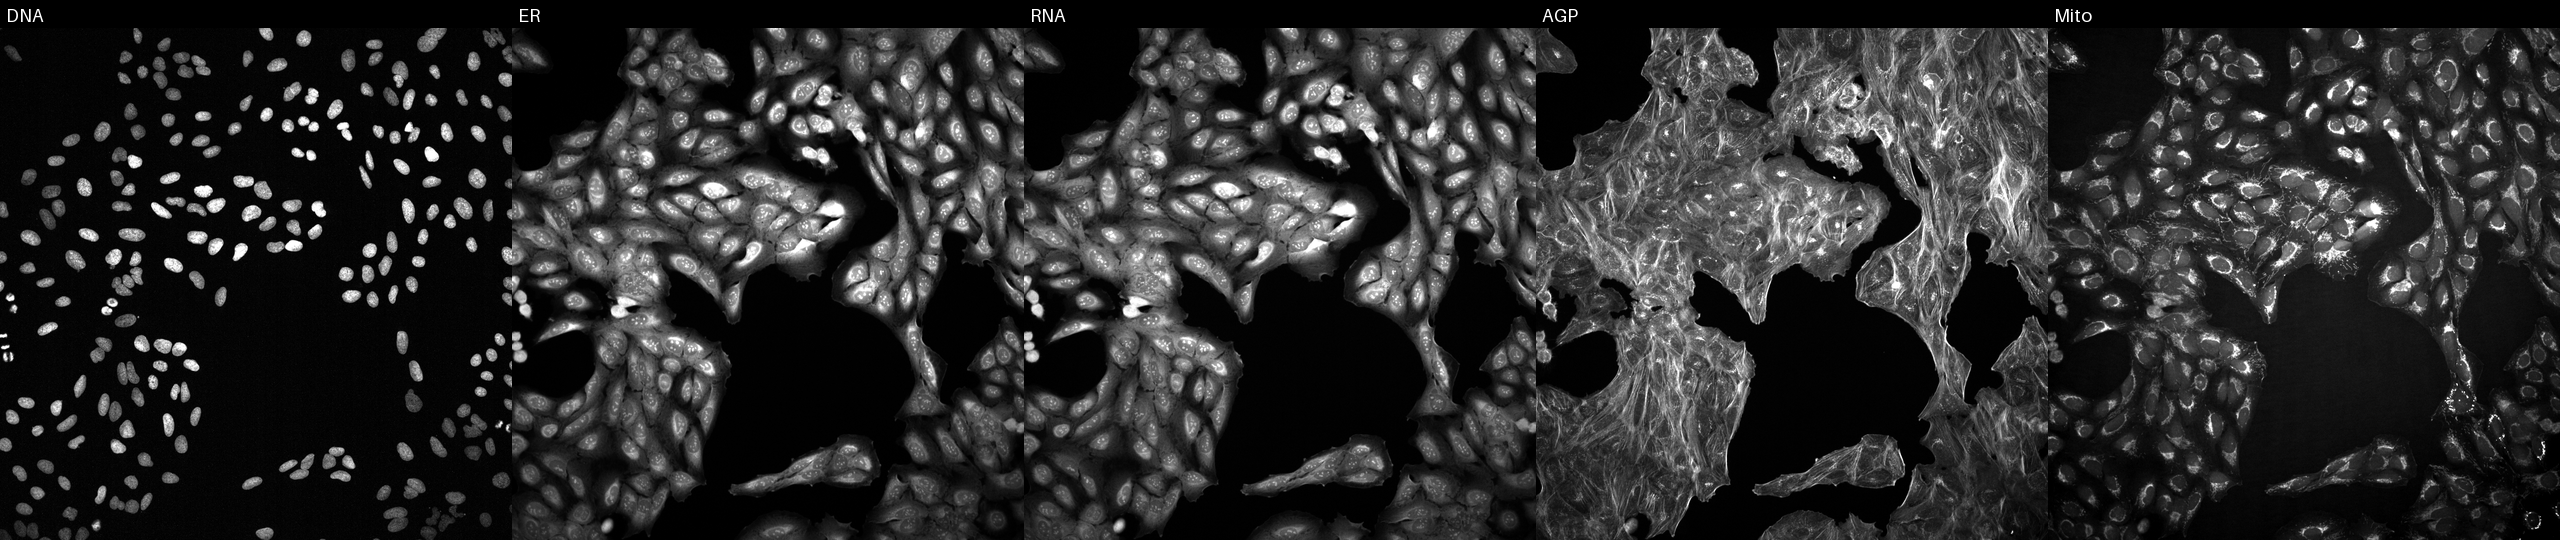
U2OS cells, Cell Painting assay, perturbed with a small-molecule compound (InChIKey KHBFLQOLIZAPAZ-UHFFFAOYSA-N) [SMILES: Cc1[nH]cnc1-c1nnc2n1-c1ccc(Br)cc1C(c1ccccc1Cl)=NC2]. Channels (left→right): DNA, ER, RNA, AGP, and Mito. Each panel is percentile-stretched 16-bit fluorescence. Source 2, plate 1053601756, well K09.